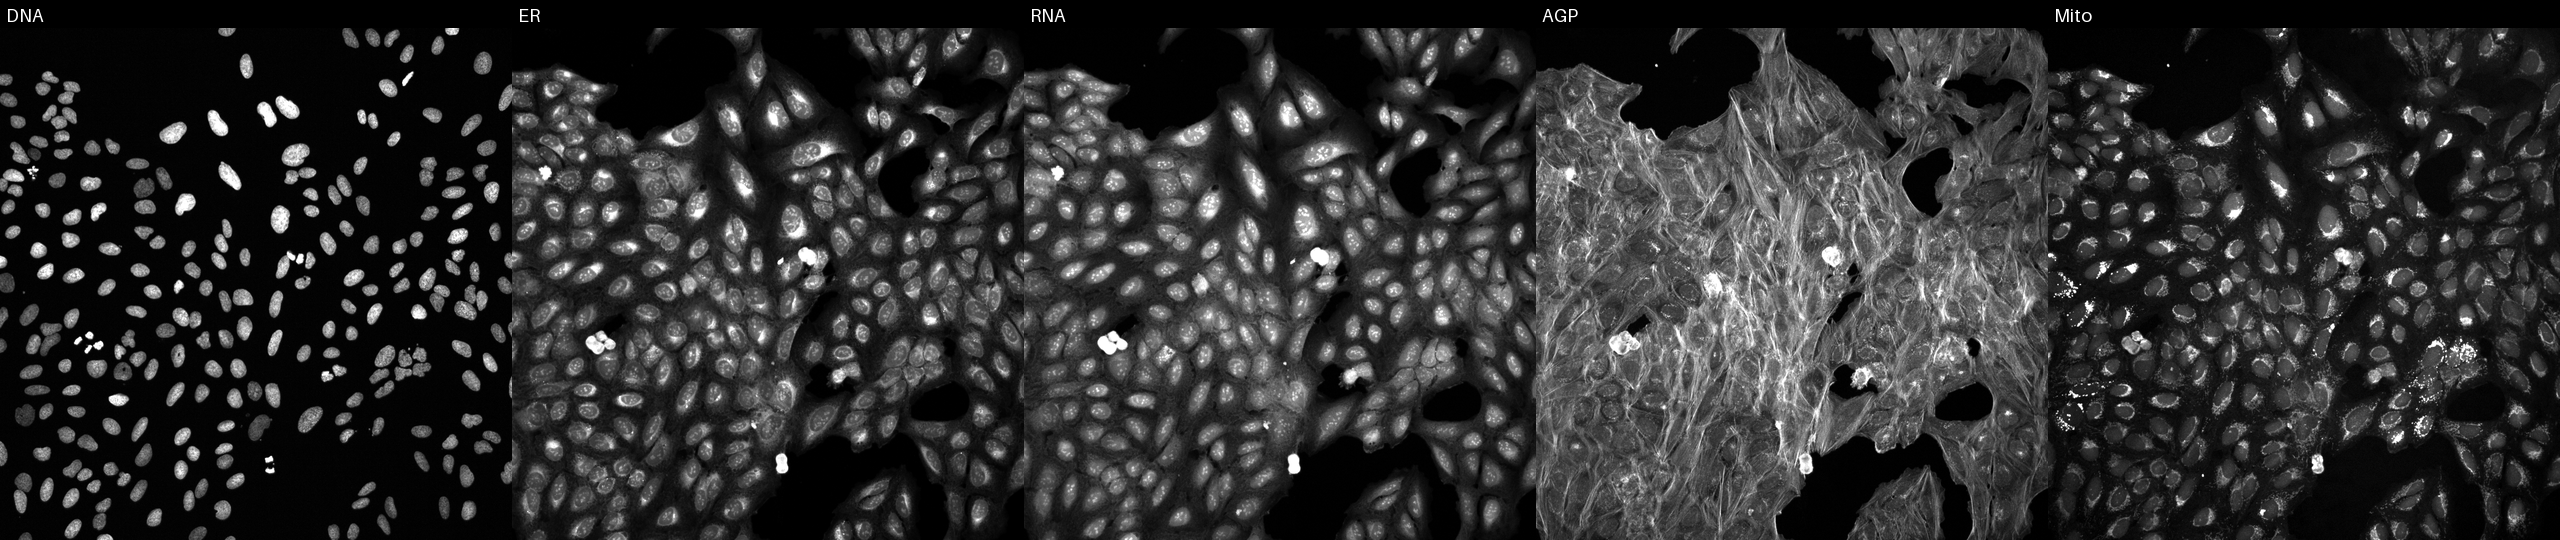
This image strip shows the five Cell Painting channels for a single field of U2OS cells treated with a small-molecule compound (InChIKey OTUNYXBUDGAMEQ-UHFFFAOYSA-N) (JUMP id JCP2022_066083). Panels show, left to right, DNA, ER, RNA, AGP, and Mito. Source 6, plate 110000293082, well N03.